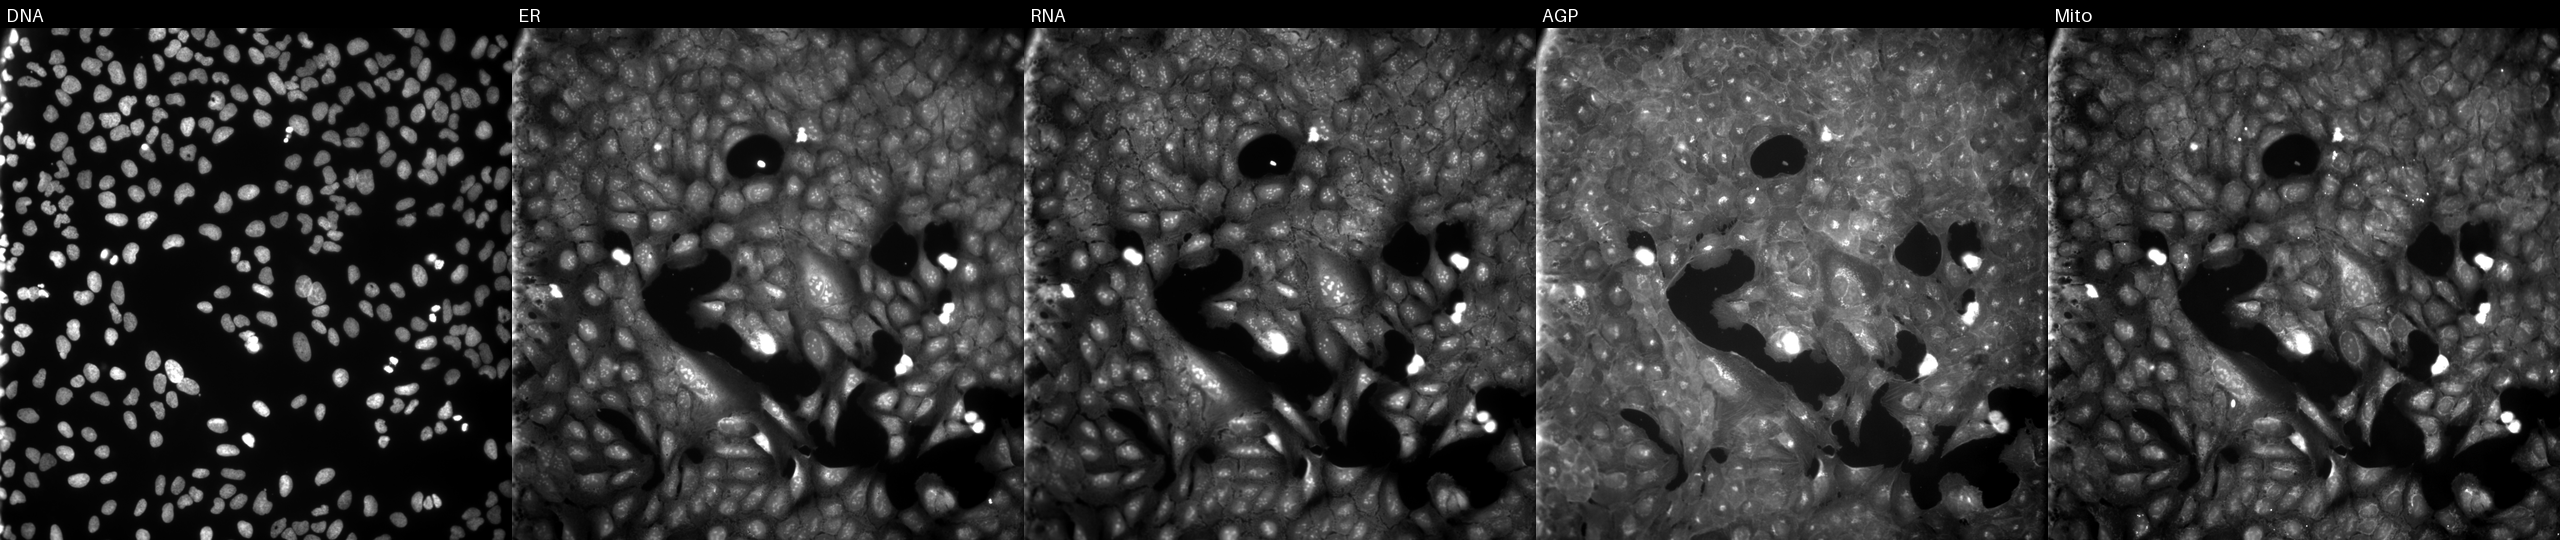
U2OS cells, Cell Painting assay, treated with a small-molecule compound. Panels show, left to right, DNA (nuclei); ER (endoplasmic reticulum); RNA (nucleoli and cytoplasmic RNA); AGP (actin cytoskeleton, Golgi, and plasma membrane); Mito (mitochondria). Each panel is percentile-stretched 16-bit fluorescence.